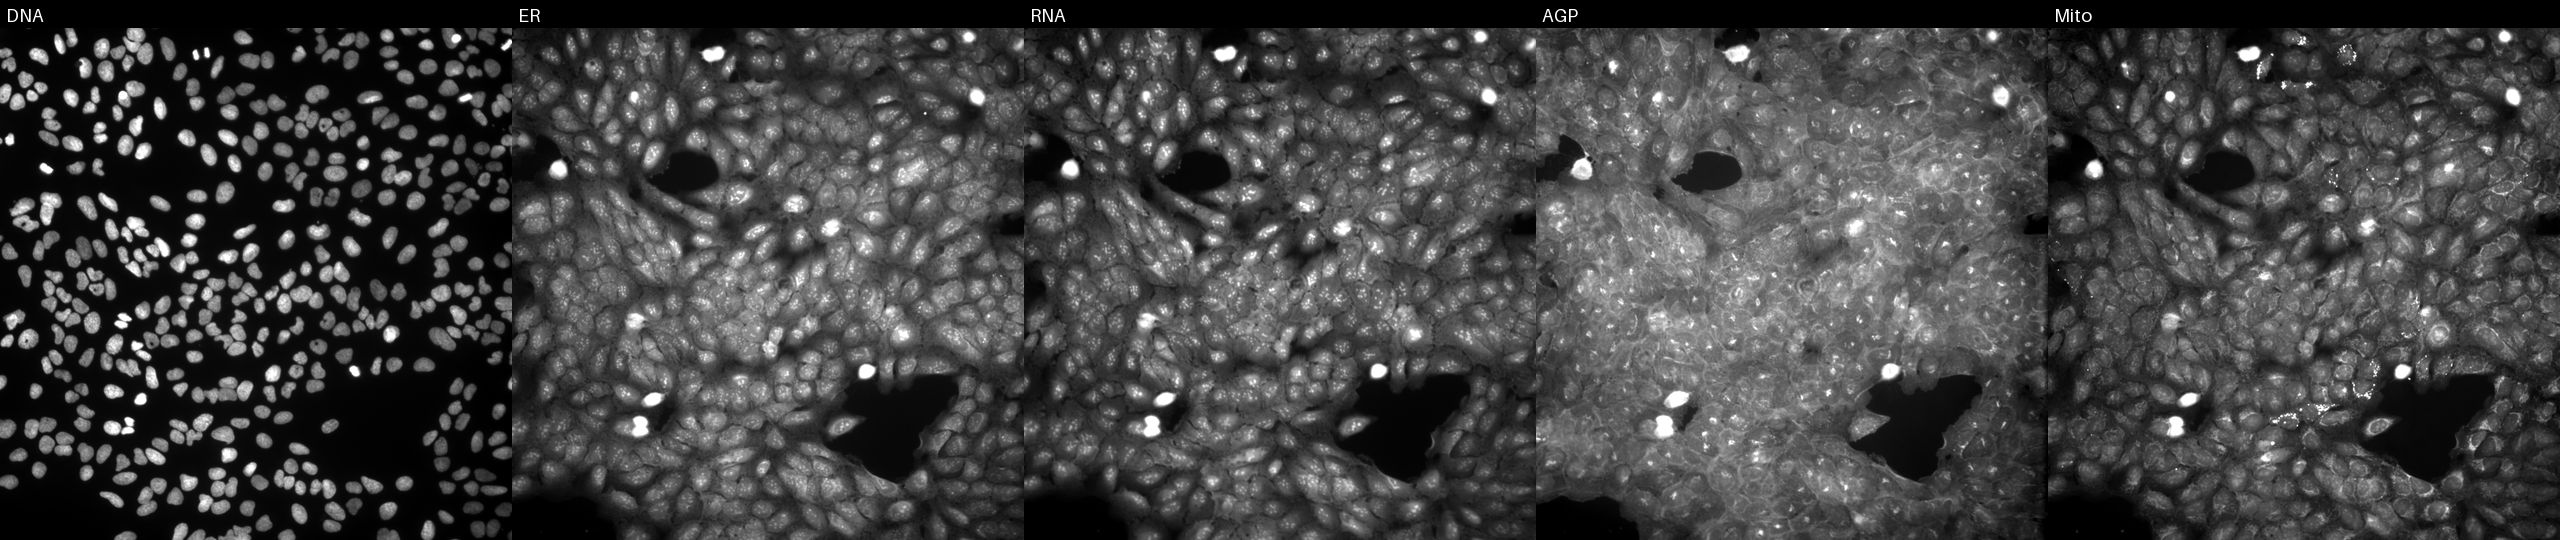
High-content fluorescence microscopy (Cell Painting). Cell line: U2OS. Perturbation: exposed to DMSO alone as a negative control (JUMP id JCP2022_033924). Panels show, left to right, DNA, ER, RNA, AGP, and Mito.